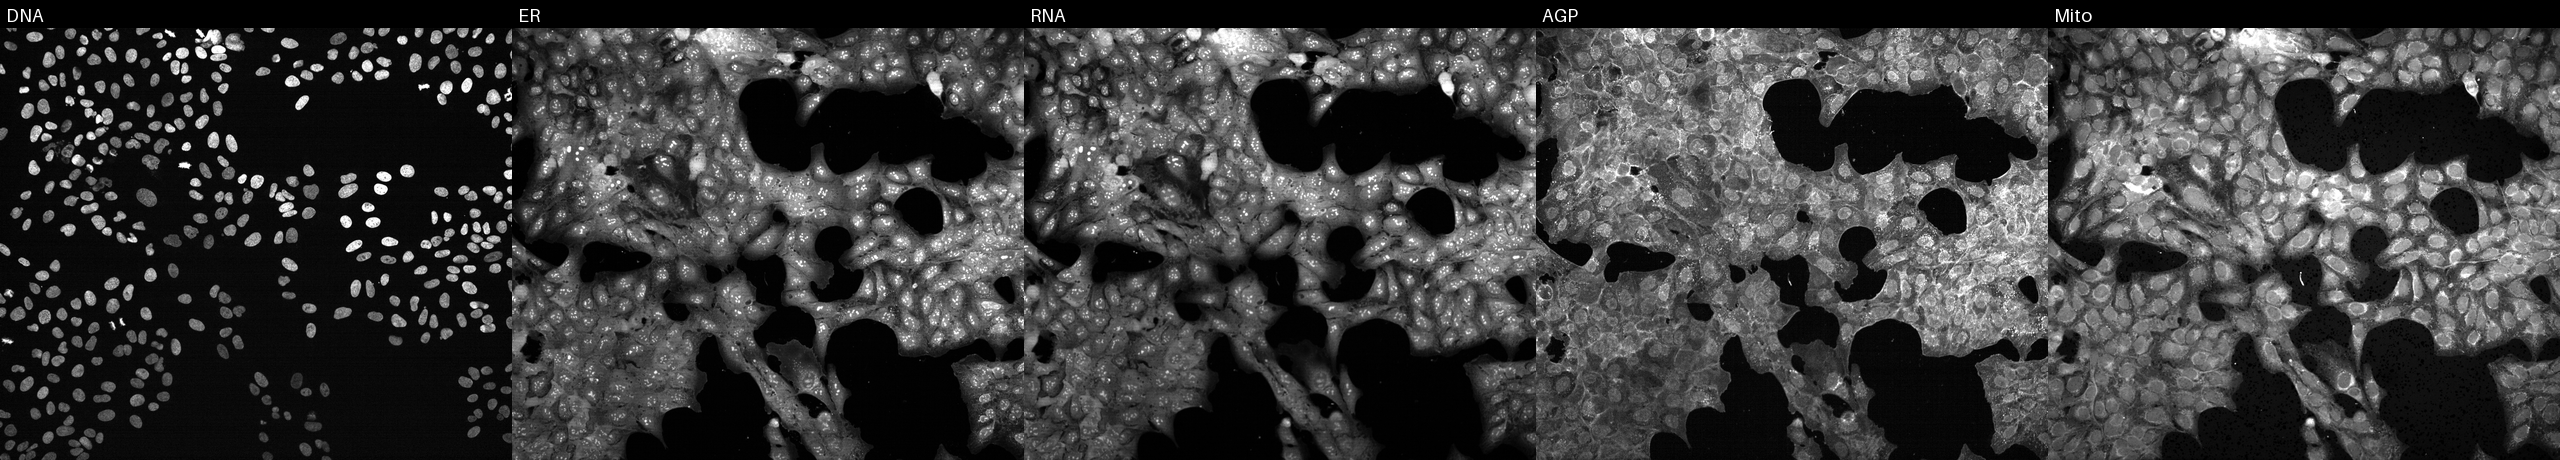
Five-channel Cell Painting image of U2OS cells treated with LY2109761 (positive-control compound). Channels (left→right): Hoechst 33342, concanavalin A, SYTO 14, phalloidin and WGA, MitoTracker.